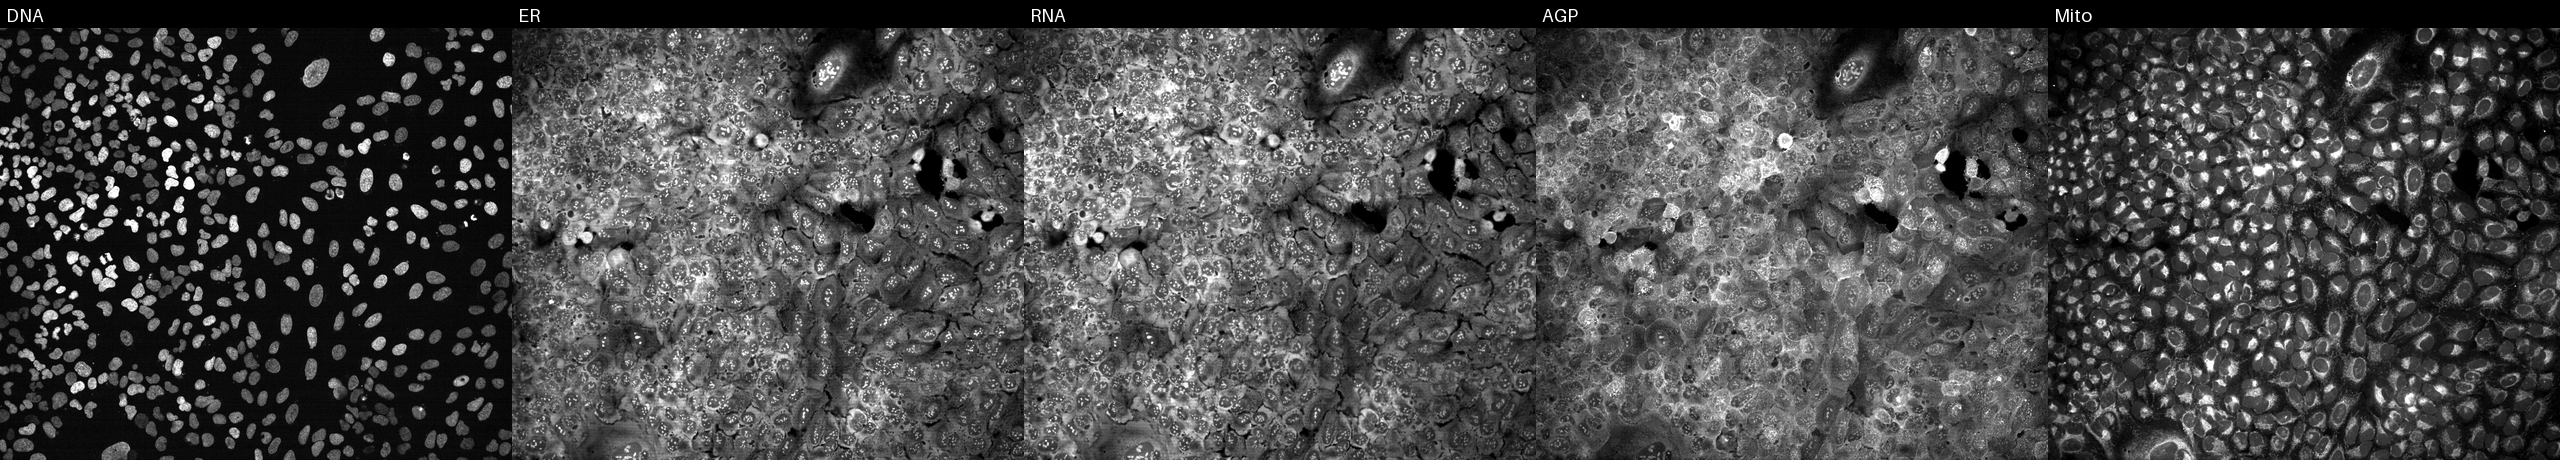
Five-channel Cell Painting image of U2OS cells following CRISPR knockout of LAG3 (JUMP id JCP2022_803767). From left to right: DNA (nuclei); ER (endoplasmic reticulum); RNA (nucleoli and cytoplasmic RNA); AGP (actin cytoskeleton, Golgi, and plasma membrane); Mito (mitochondria). Source 13, plate CP-CC9-R4-04, well L21.